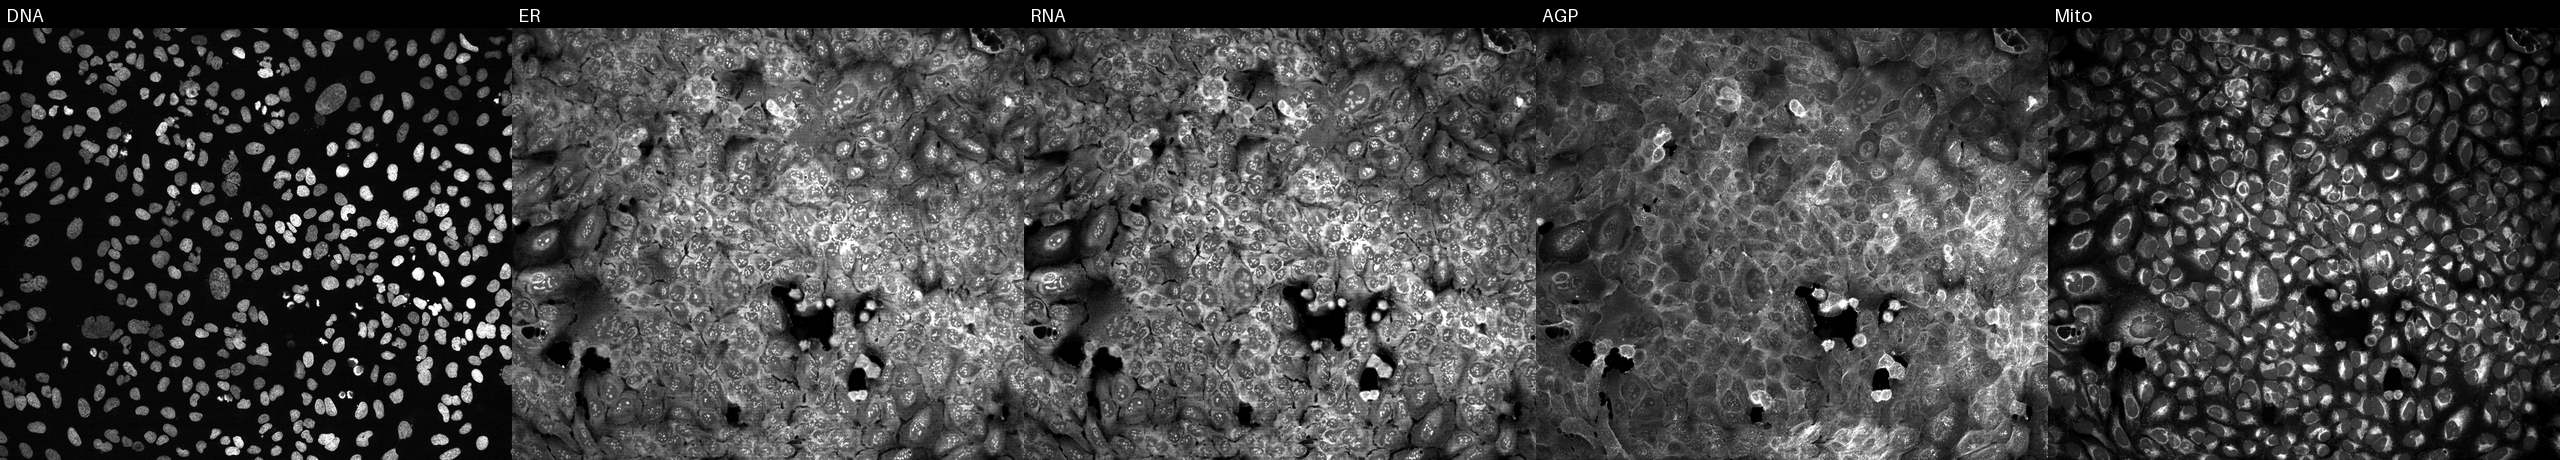
Five-channel Cell Painting image of U2OS cells CRISPR-edited to disrupt ABHD5. Channels (left→right): Hoechst 33342, concanavalin A, SYTO 14, phalloidin and WGA, MitoTracker. Source 13, plate CP-CC9-R6-19, well G06.